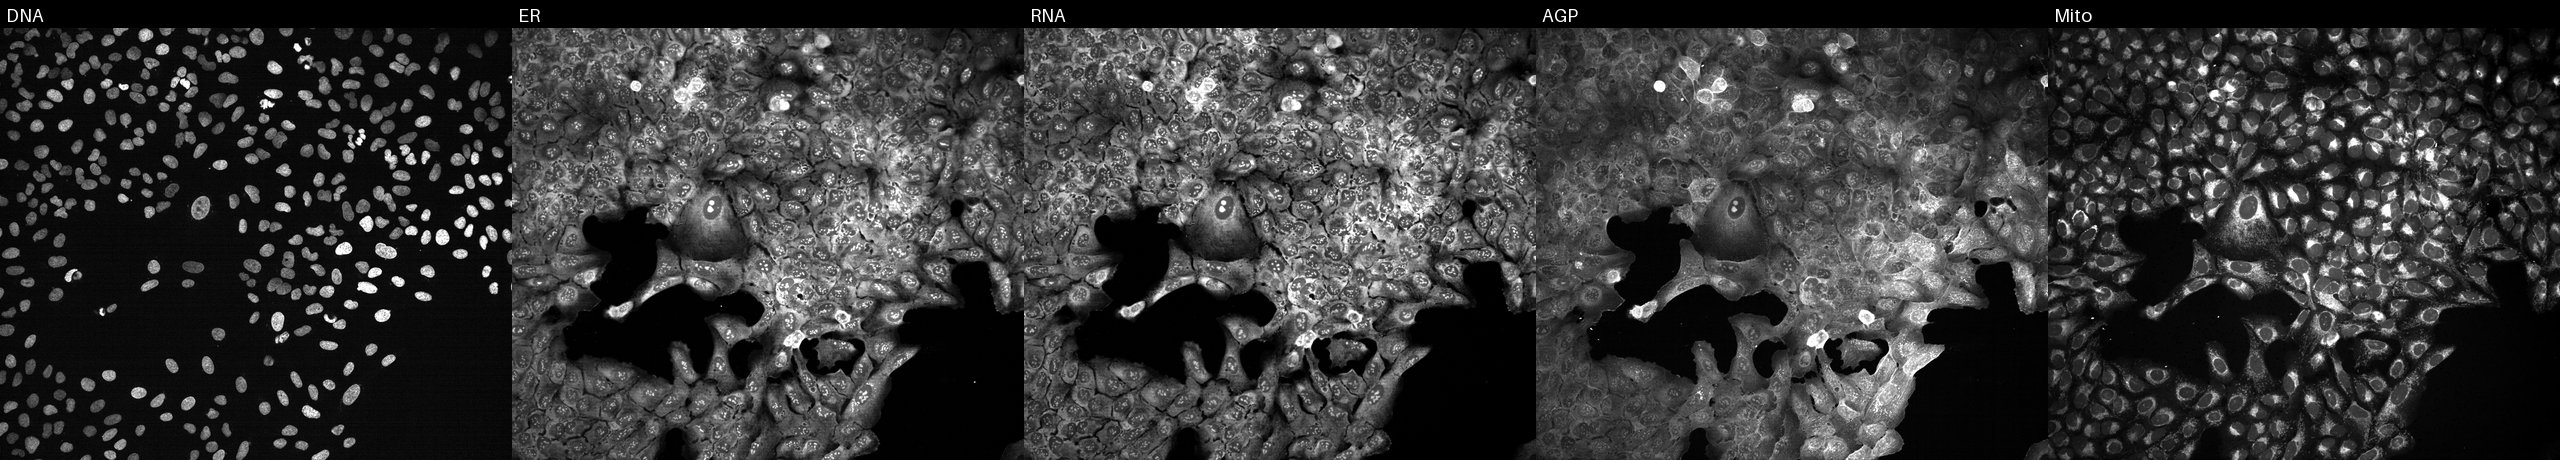
Panels show, left to right, DNA, ER, RNA, AGP, and Mito. U2OS osteosarcoma cells with LIG1 knocked out by CRISPR (JUMP id JCP2022_803837). Cell Painting assay, JUMP-CP dataset. Source 13, plate CP-CC9-R4-03, well A03.